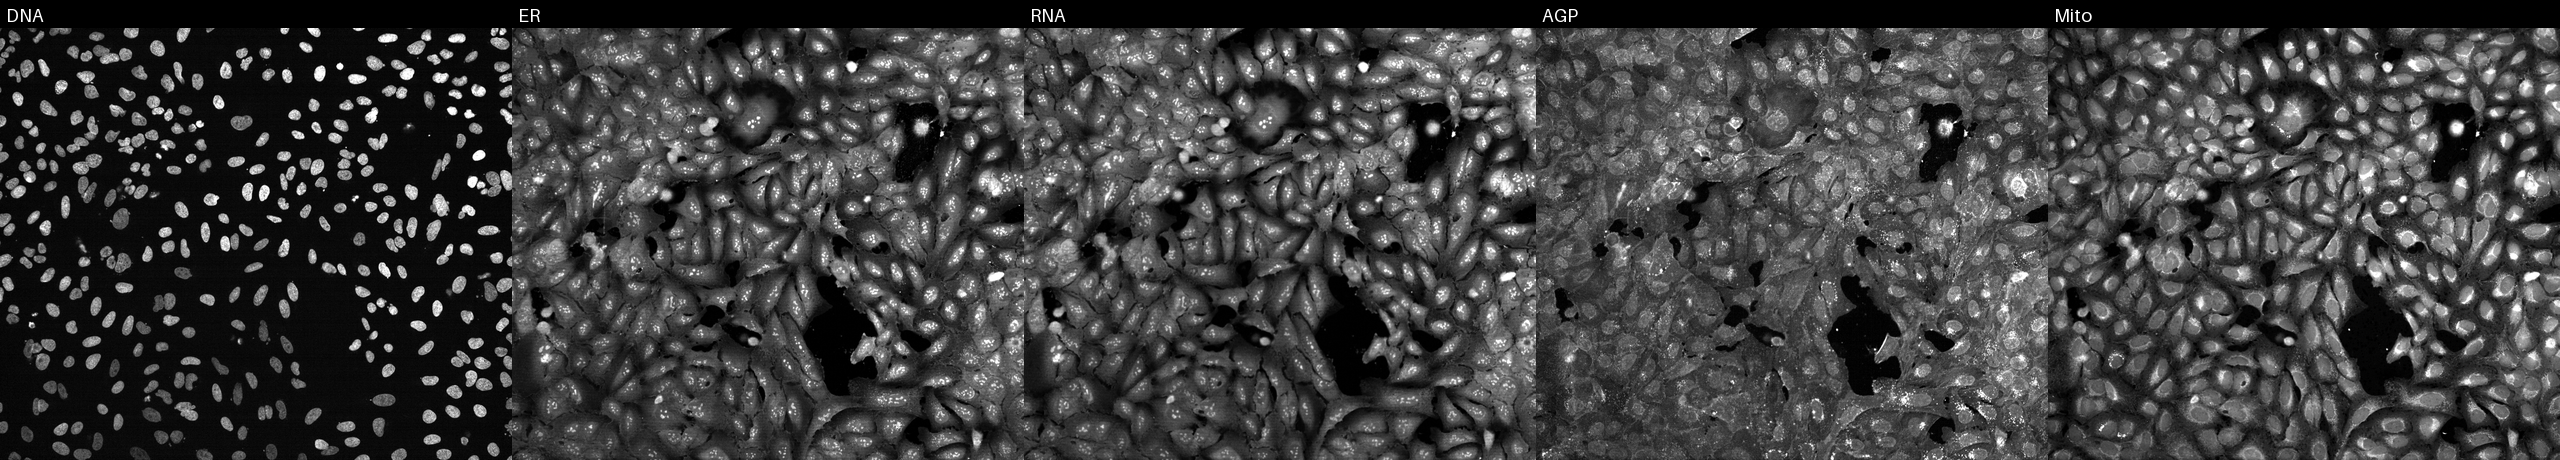
This image strip shows the five Cell Painting channels for a single field of U2OS cells CRISPR-edited to disrupt MYH4 (JUMP id JCP2022_804366). Channels (left→right): DNA, ER, RNA, AGP, and Mito. Source 13, plate CP-CC9-R1-02, well D05.